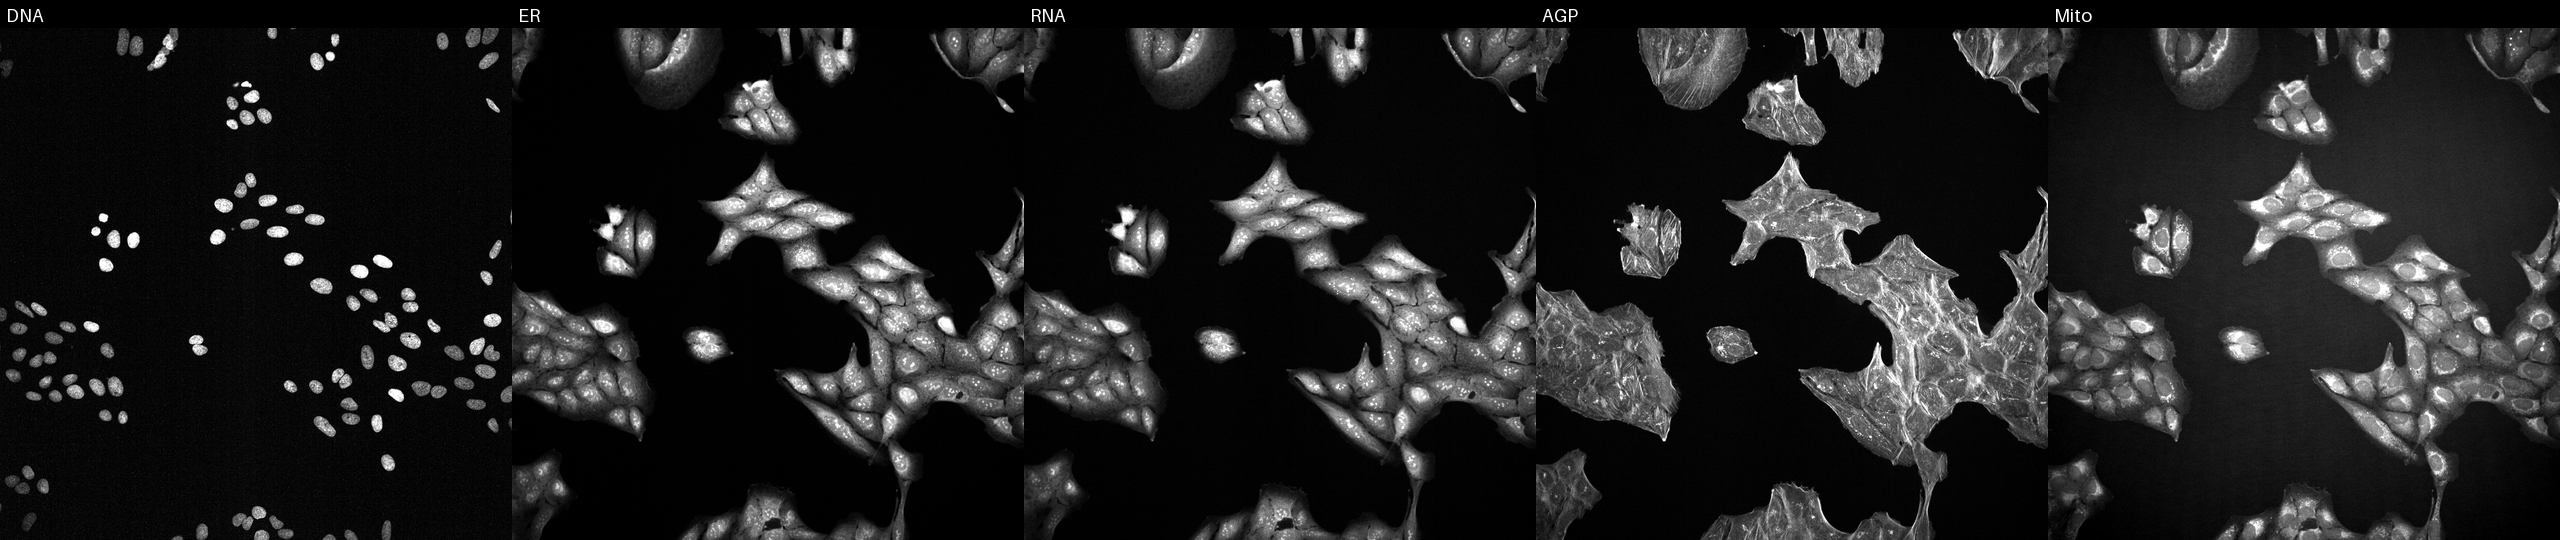
This image strip shows the five Cell Painting channels for a single field of U2OS cells exposed to a small-molecule compound (InChIKey LNFZRMDSZJCZTG-UHFFFAOYSA-N) [SMILES: Cc1ccc(NC(=O)Nc2cc(C(F)(F)F)ccc2F)cc1Nc1ccc2c(c1)=NC(=O)C=2Cc1ccc[nH]1]. From left to right: DNA, ER, RNA, AGP, and Mito. Source 2, plate 1053599503, well P23.